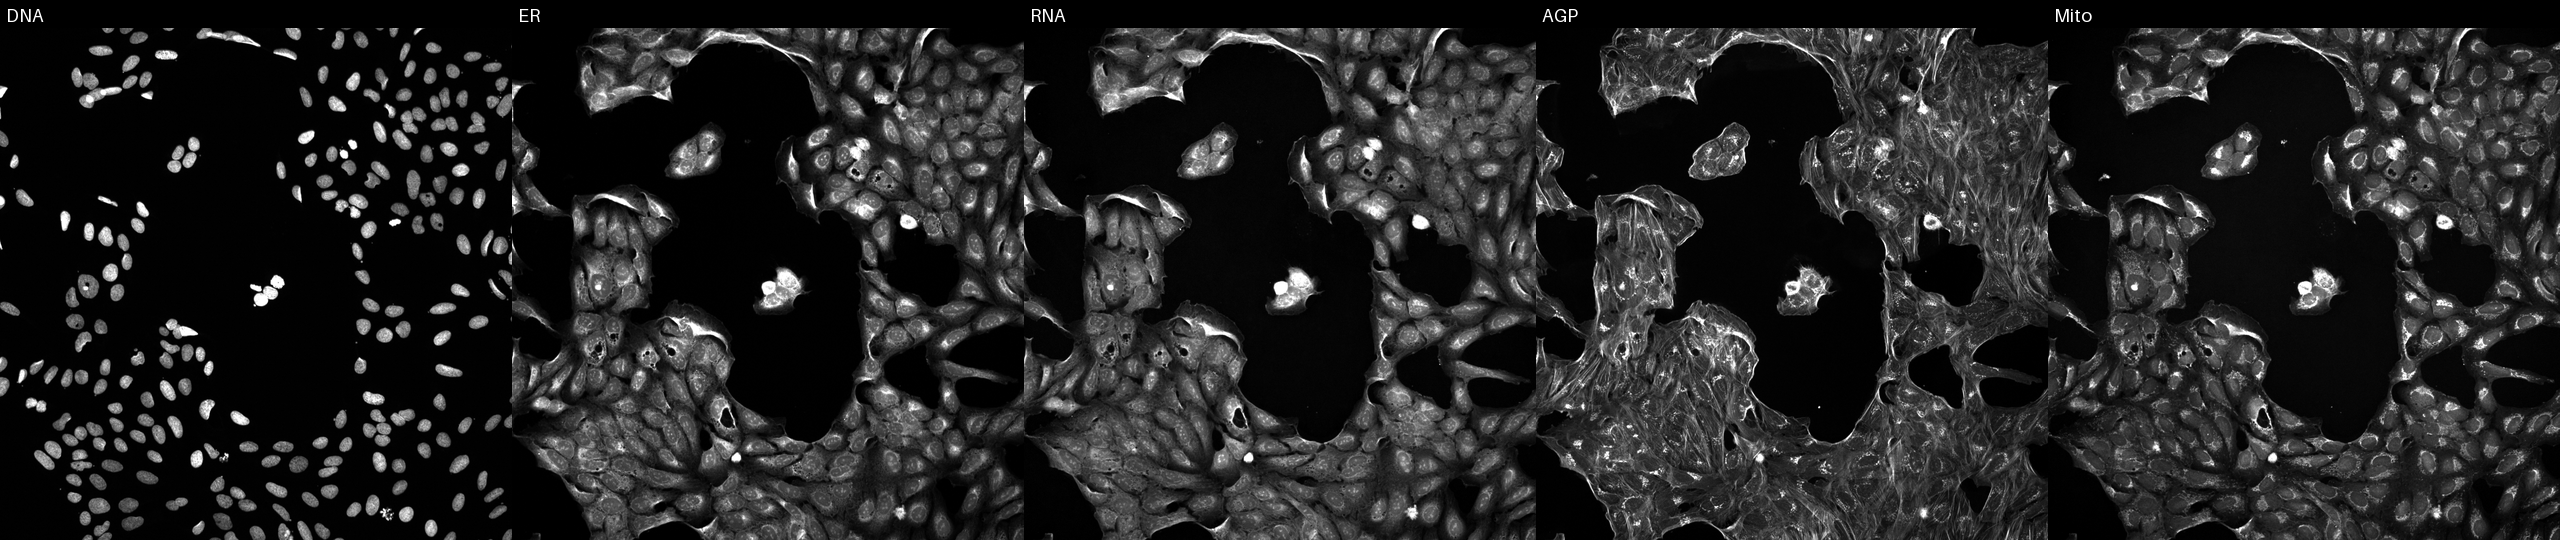
Five-channel Cell Painting image of U2OS cells exposed to a small-molecule compound (InChIKey SCELLOWTHJGVIC-UHFFFAOYSA-N) [SMILES: CC1CN(CC(=O)Nc2ccc3c(c2)Cc2cccc(-c4cc(=O)cc(N5CCOCC5)o4)c2S3)CC(C)O1]. Channels (left→right): Hoechst 33342, concanavalin A, SYTO 14, phalloidin and WGA, MitoTracker. Source 5, plate ACPJUM012, well J17.